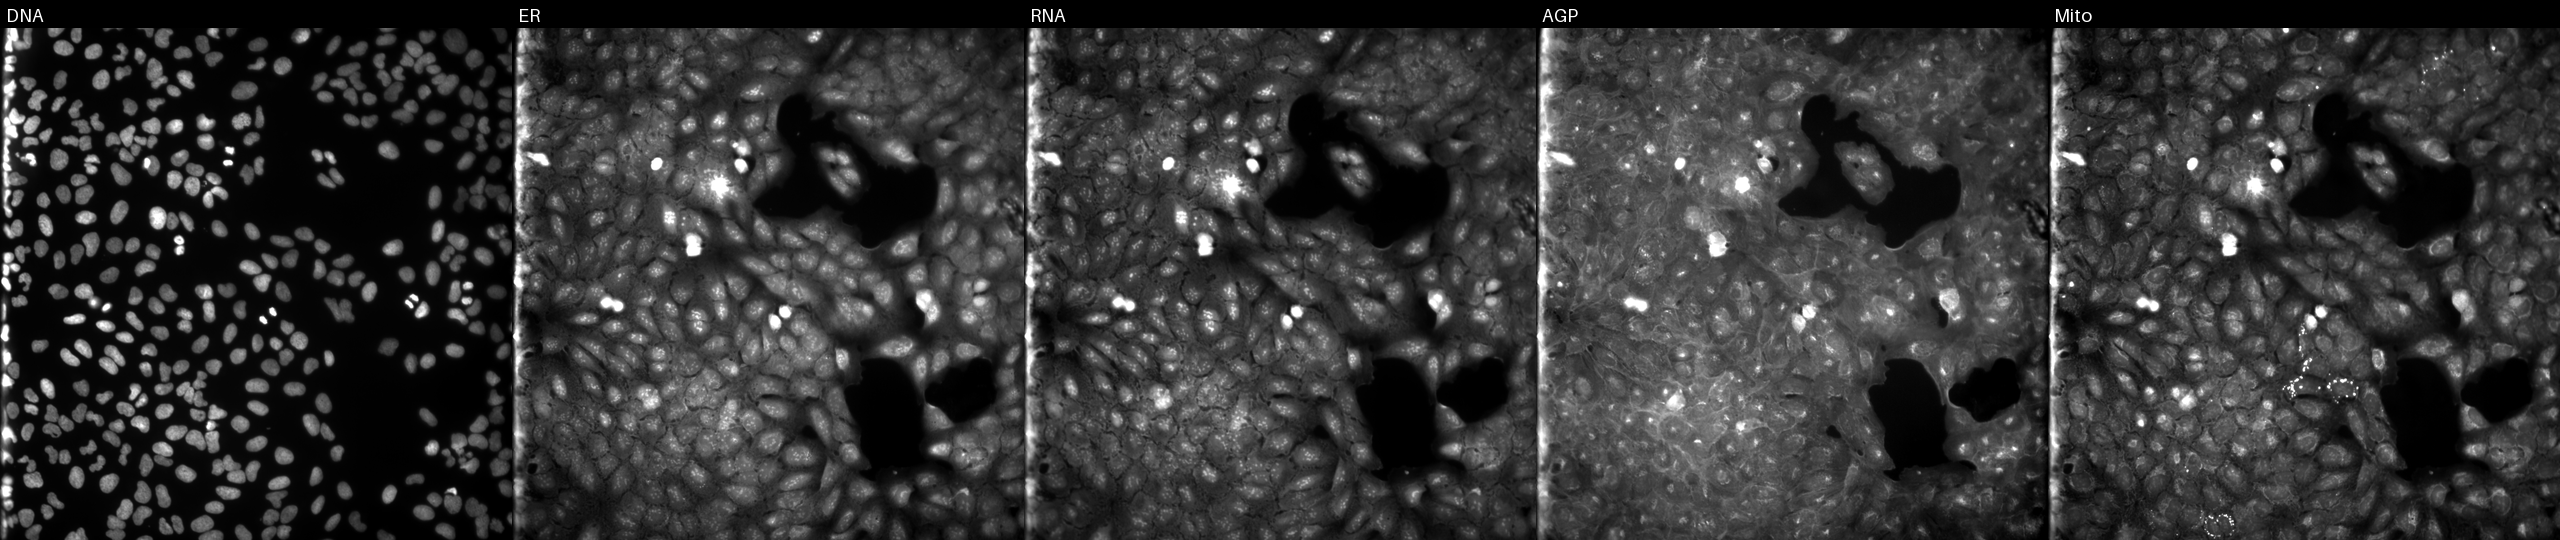
U2OS cells, Cell Painting assay, exposed to a small-molecule compound (InChIKey OYDLZTSMGBJYJX-UHFFFAOYSA-N) [SMILES: COc1ccc(CCNC(=O)C(C(C)C)N2C(=O)c3ccccc3C2=O)cc1] (JUMP id JCP2022_066897). Panels show, left to right, Hoechst 33342, concanavalin A, SYTO 14, phalloidin and WGA, MitoTracker. Each panel is percentile-stretched 16-bit fluorescence.